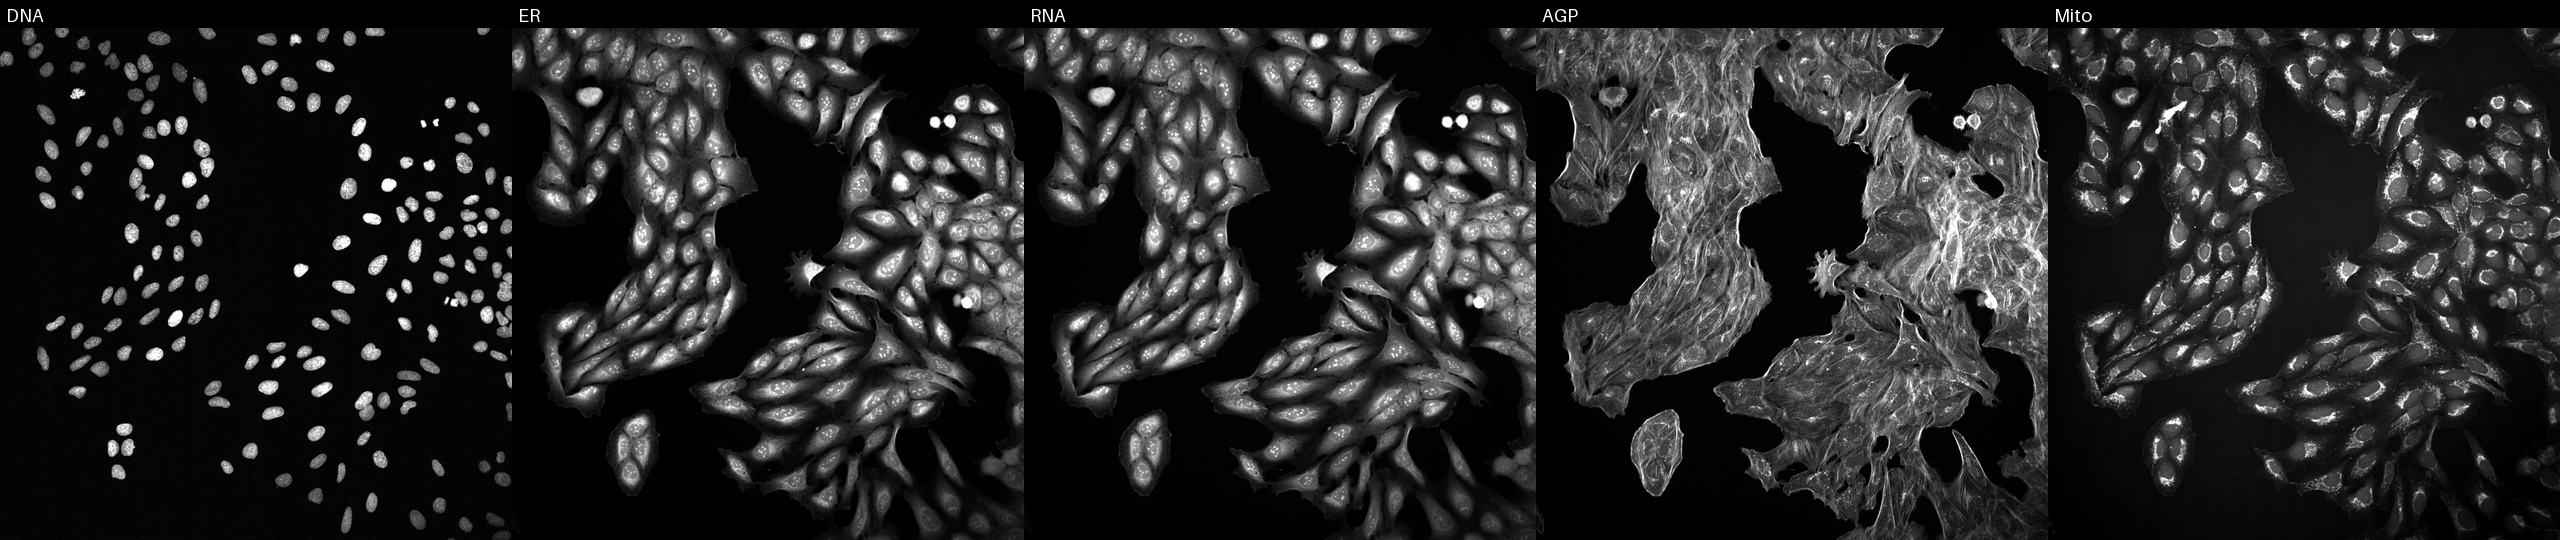
U2OS cells, Cell Painting assay, with an unidentified perturbation (not annotated in JUMP metadata). Panels show, left to right, DNA (nuclei); ER (endoplasmic reticulum); RNA (nucleoli and cytoplasmic RNA); AGP (actin cytoskeleton, Golgi, and plasma membrane); Mito (mitochondria). Each panel is percentile-stretched 16-bit fluorescence. Source 2, plate 1053601756, well N22.